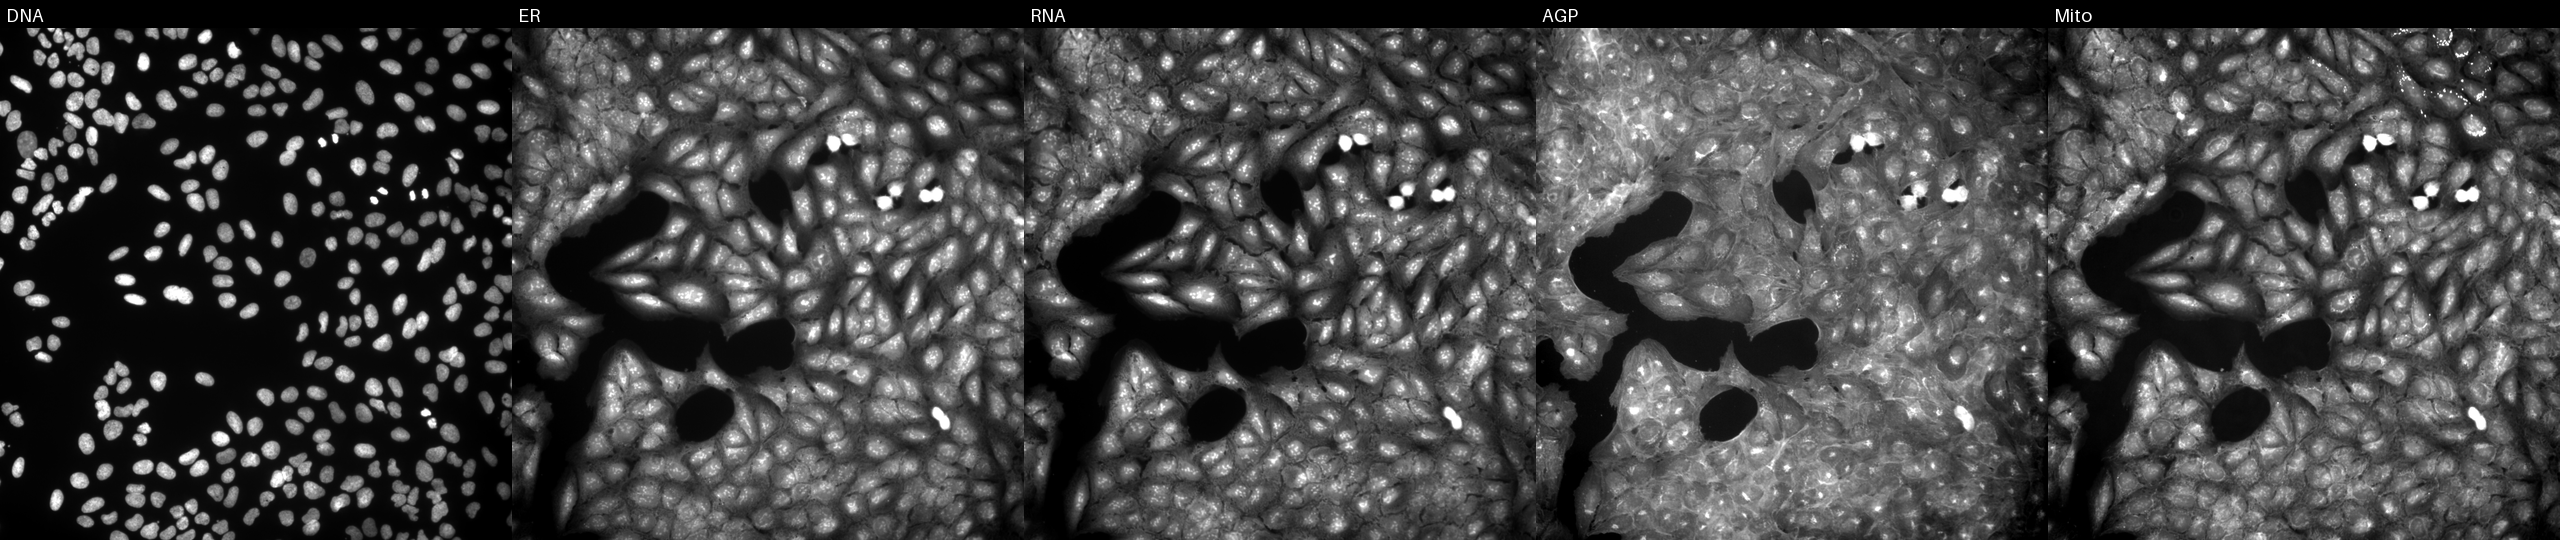
Five-channel Cell Painting image of U2OS cells treated with a small-molecule compound. Panels show, left to right, DNA (nuclei); ER (endoplasmic reticulum); RNA (nucleoli and cytoplasmic RNA); AGP (actin cytoskeleton, Golgi, and plasma membrane); Mito (mitochondria).